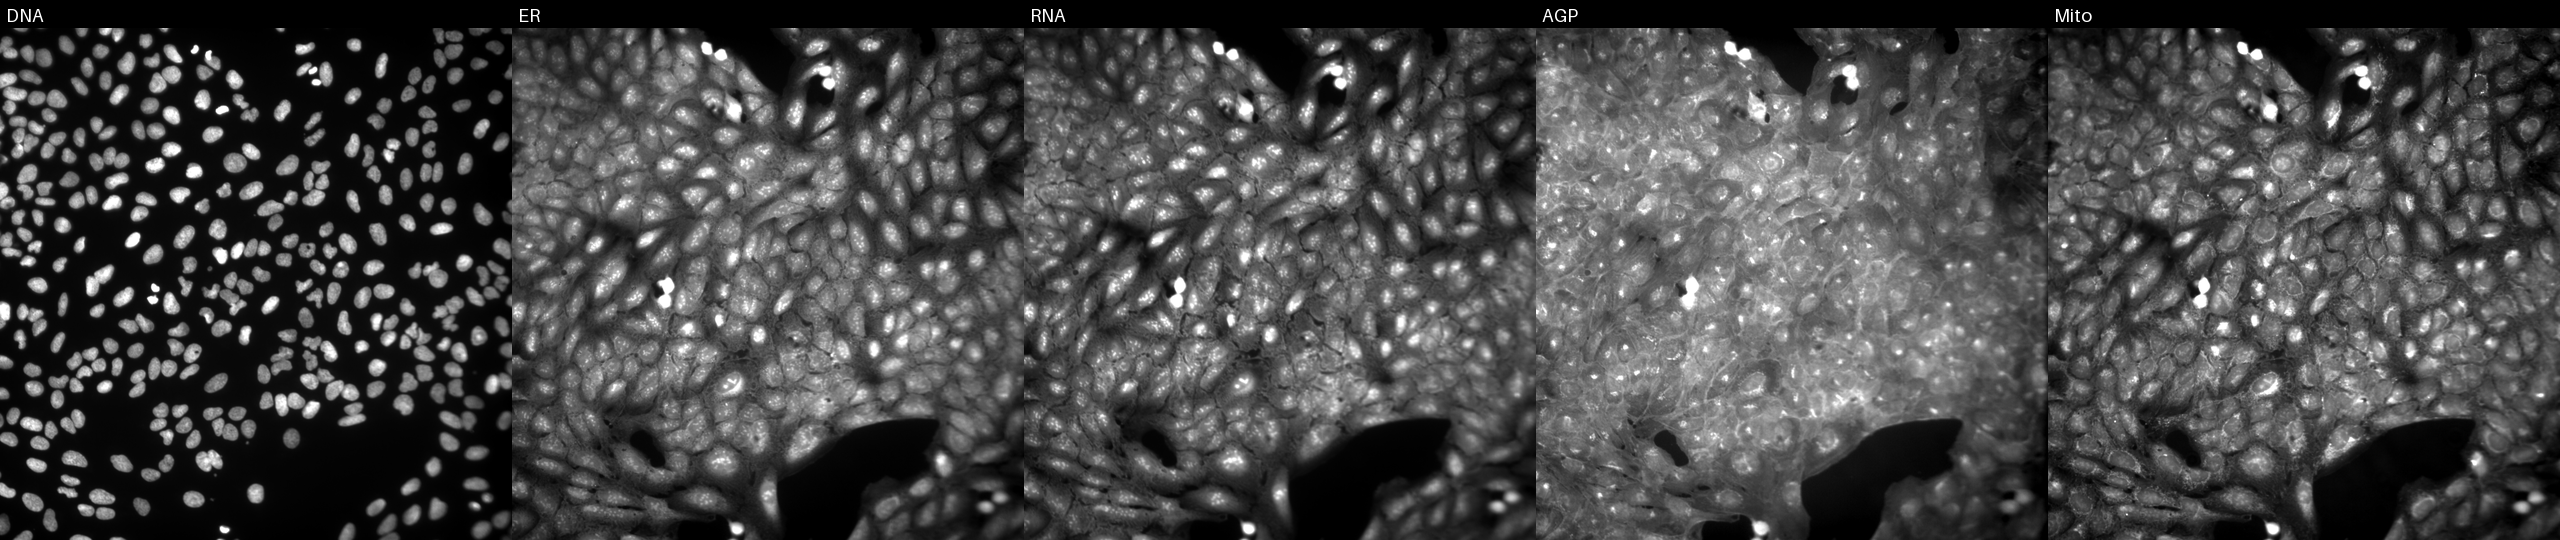
JUMP Cell Painting — COMPOUND plate. U2OS cells treated with a small-molecule compound (InChIKey DZJPXVALJSSBHR-UHFFFAOYSA-N) [SMILES: C=CCNC(=O)CN(Cc1ccccc1)S(=O)(=O)c1ccccc1] (JUMP id JCP2022_019173). Panels show, left to right, DNA, ER, RNA, AGP, and Mito. Source 9, plate GR00003381, well V44.